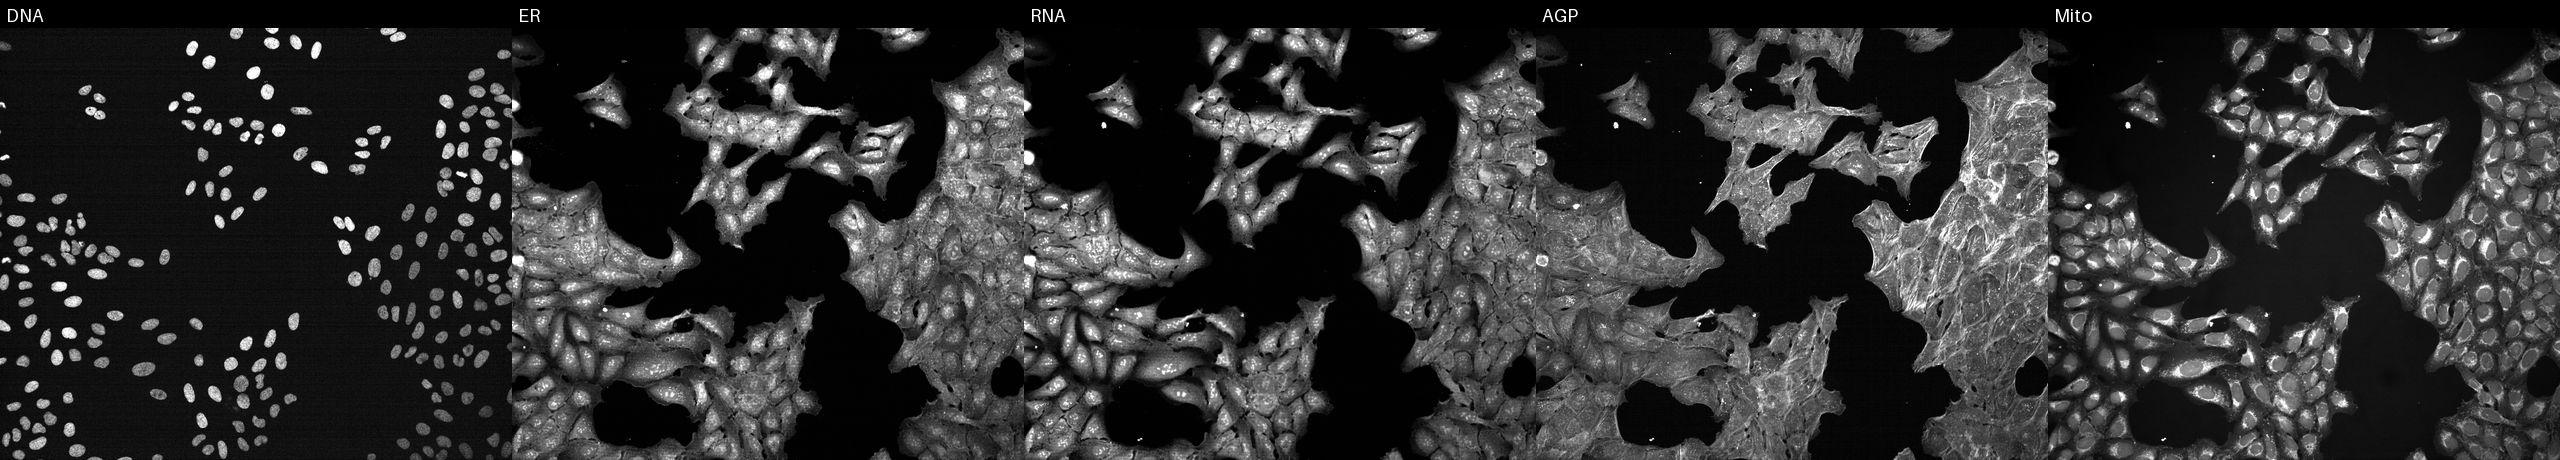
JUMP Cell Painting — TARGET2 plate. U2OS cells perturbed with a small-molecule compound [SMILES: CCOC(=O)c1cc(C#N)c(N2CCC(C(=O)NS(=O)(=O)Cc3ccccc3)CC2)nc1C] (JUMP id JCP2022_058461). Panels show, left to right, DNA (nuclei); ER (endoplasmic reticulum); RNA (nucleoli and cytoplasmic RNA); AGP (actin cytoskeleton, Golgi, and plasma membrane); Mito (mitochondria).